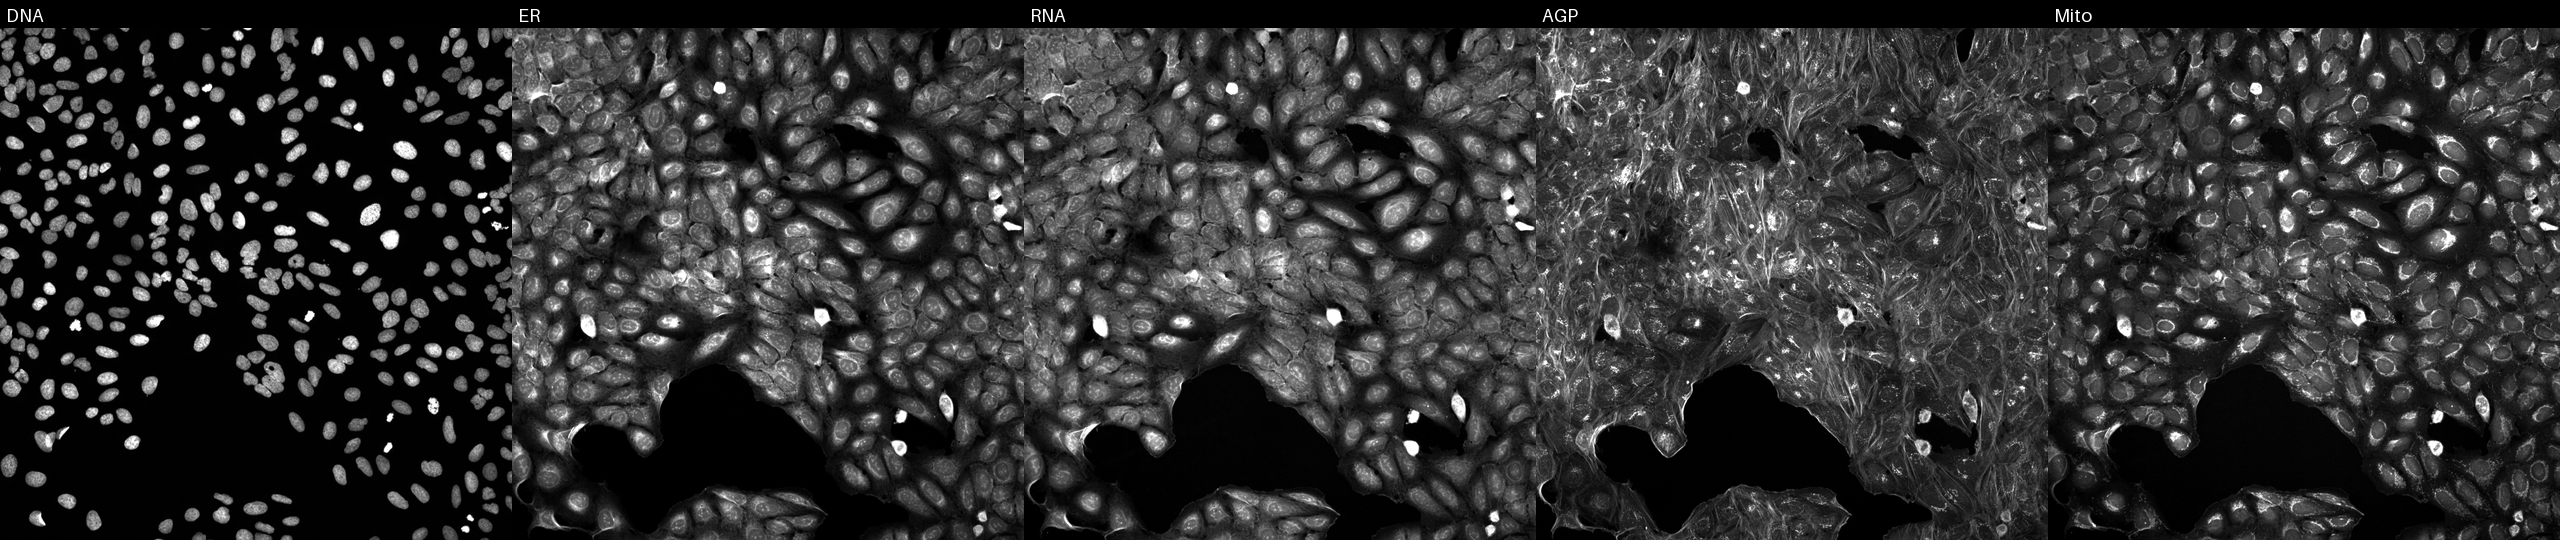
Five-channel Cell Painting image of U2OS cells exposed to a small-molecule compound (InChIKey PZBPKYOVPCNPJY-UHFFFAOYSA-N) (JUMP id JCP2022_071910). Panels show, left to right, DNA, ER, RNA, AGP, and Mito.